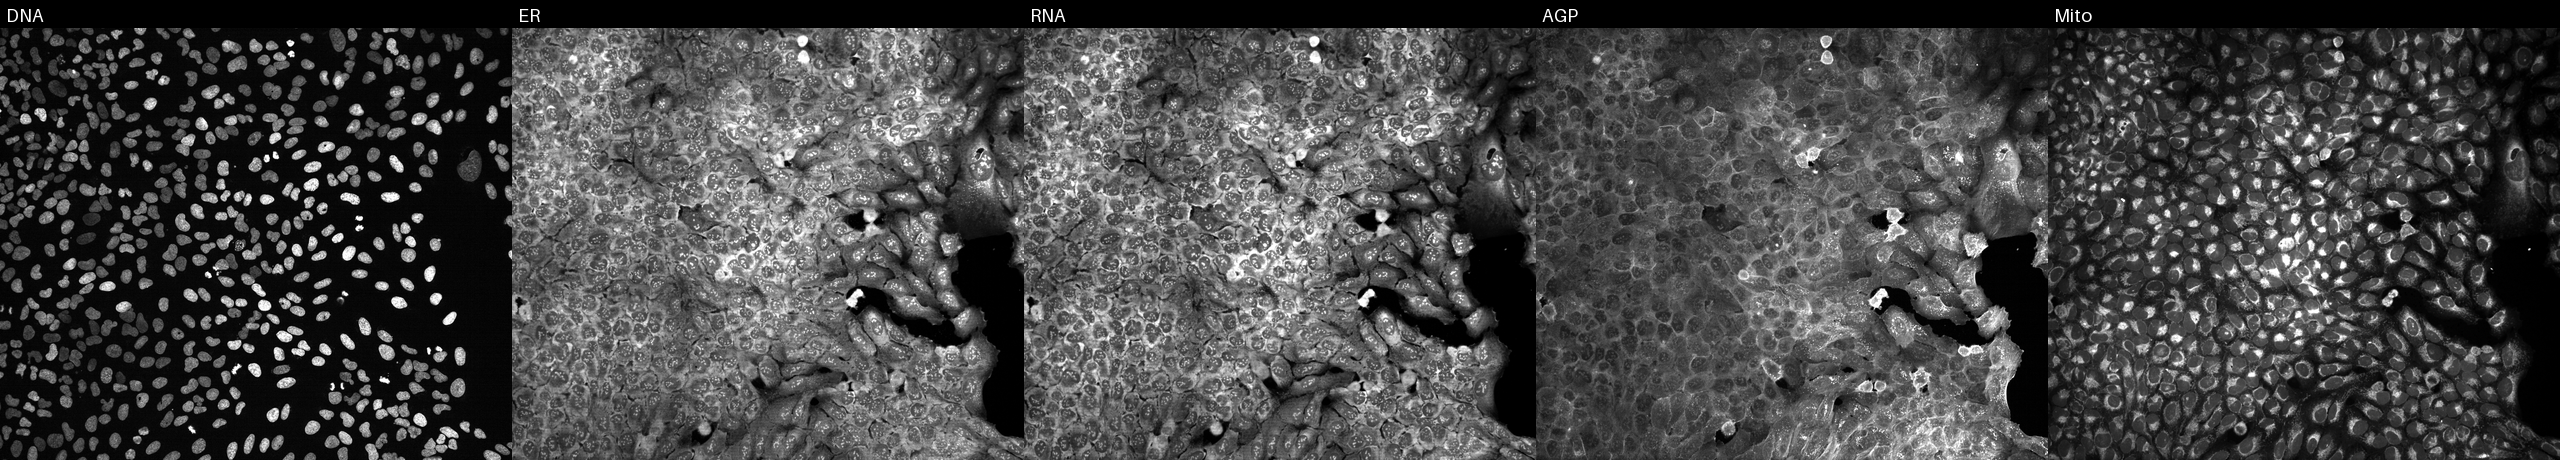
Channels (left→right): DNA (nuclei); ER (endoplasmic reticulum); RNA (nucleoli and cytoplasmic RNA); AGP (actin cytoskeleton, Golgi, and plasma membrane); Mito (mitochondria). U2OS osteosarcoma cells following CRISPR knockout of ADAM29. Cell Painting assay, JUMP-CP dataset.